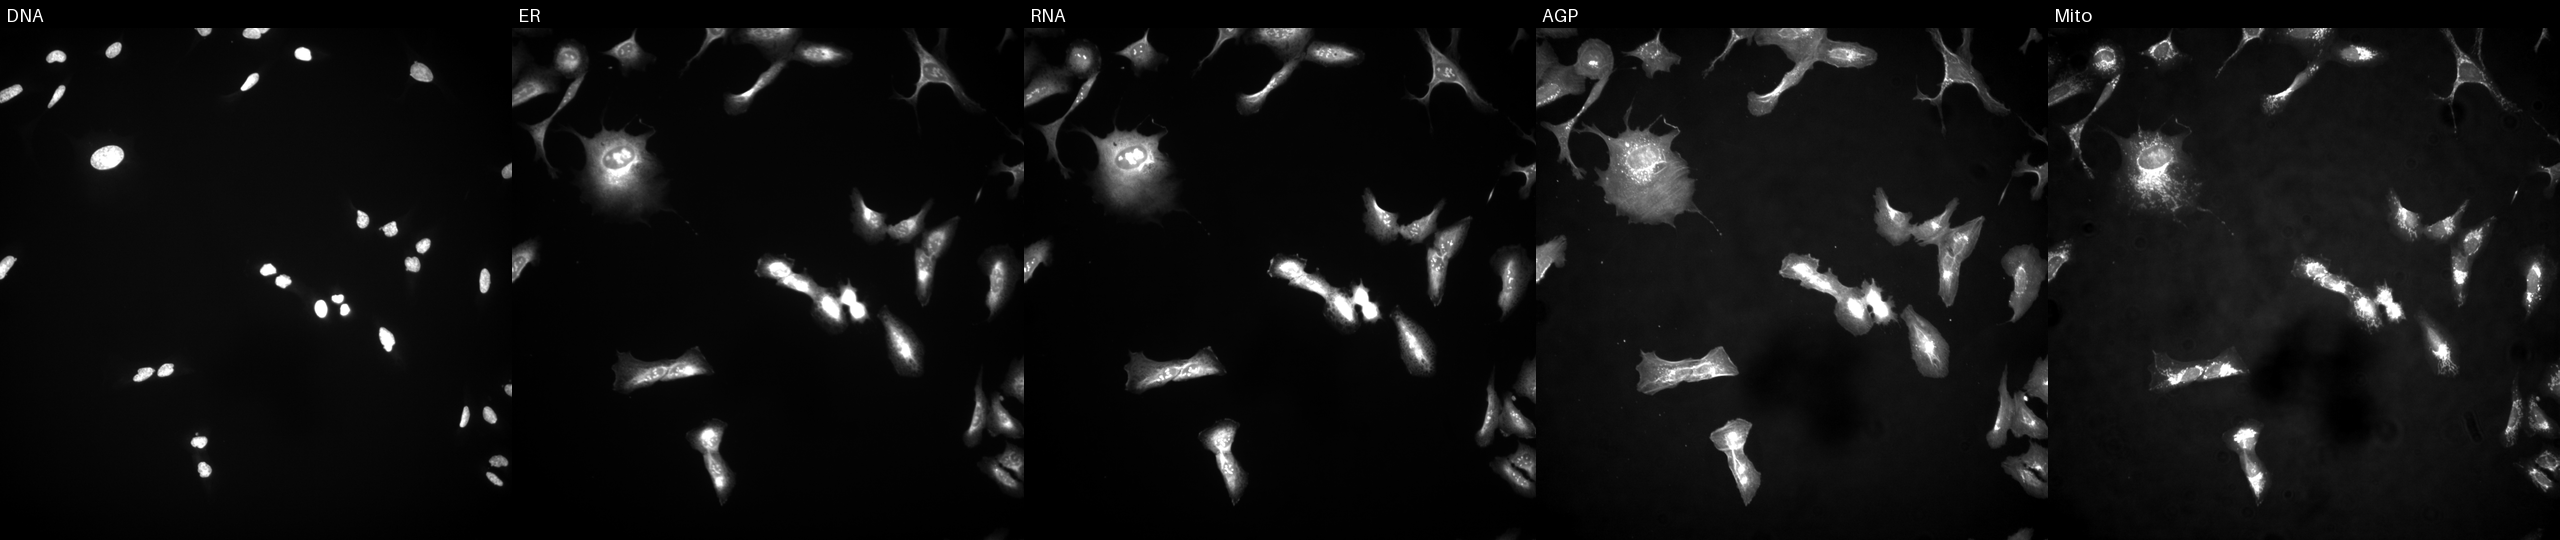
Panels show, left to right, DNA (nuclei); ER (endoplasmic reticulum); RNA (nucleoli and cytoplasmic RNA); AGP (actin cytoskeleton, Golgi, and plasma membrane); Mito (mitochondria). U2OS osteosarcoma cells transduced with an ORF construct for EIF3M (JUMP id JCP2022_902295). Cell Painting assay, JUMP-CP dataset.